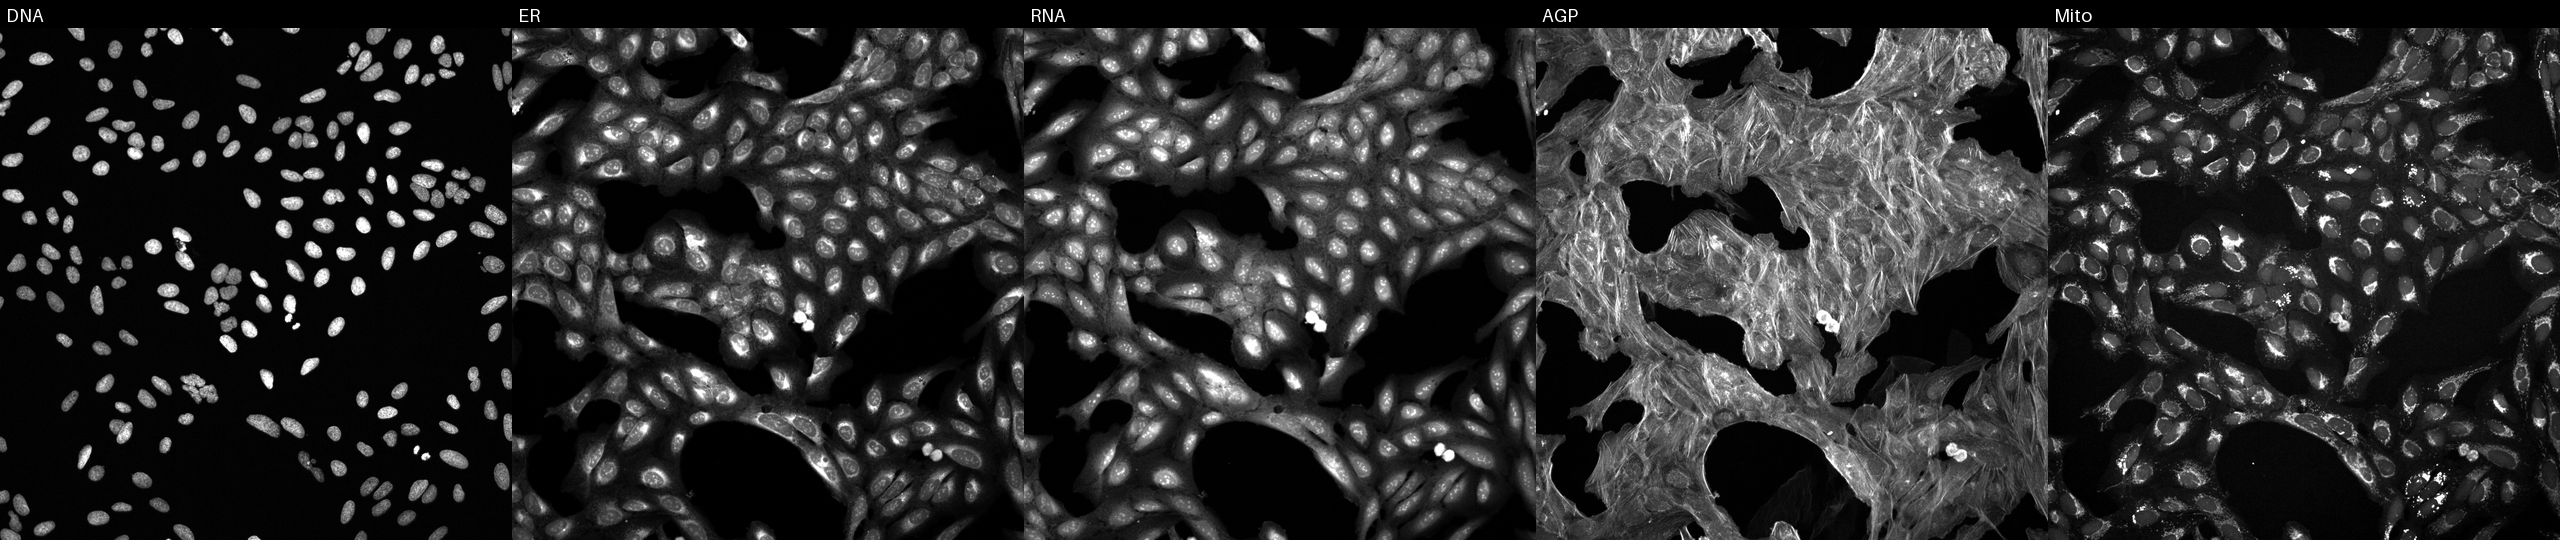
High-content fluorescence microscopy (Cell Painting). Cell line: U2OS. Perturbation: perturbed with a small-molecule compound. Panels show, left to right, DNA (nuclei); ER (endoplasmic reticulum); RNA (nucleoli and cytoplasmic RNA); AGP (actin cytoskeleton, Golgi, and plasma membrane); Mito (mitochondria).